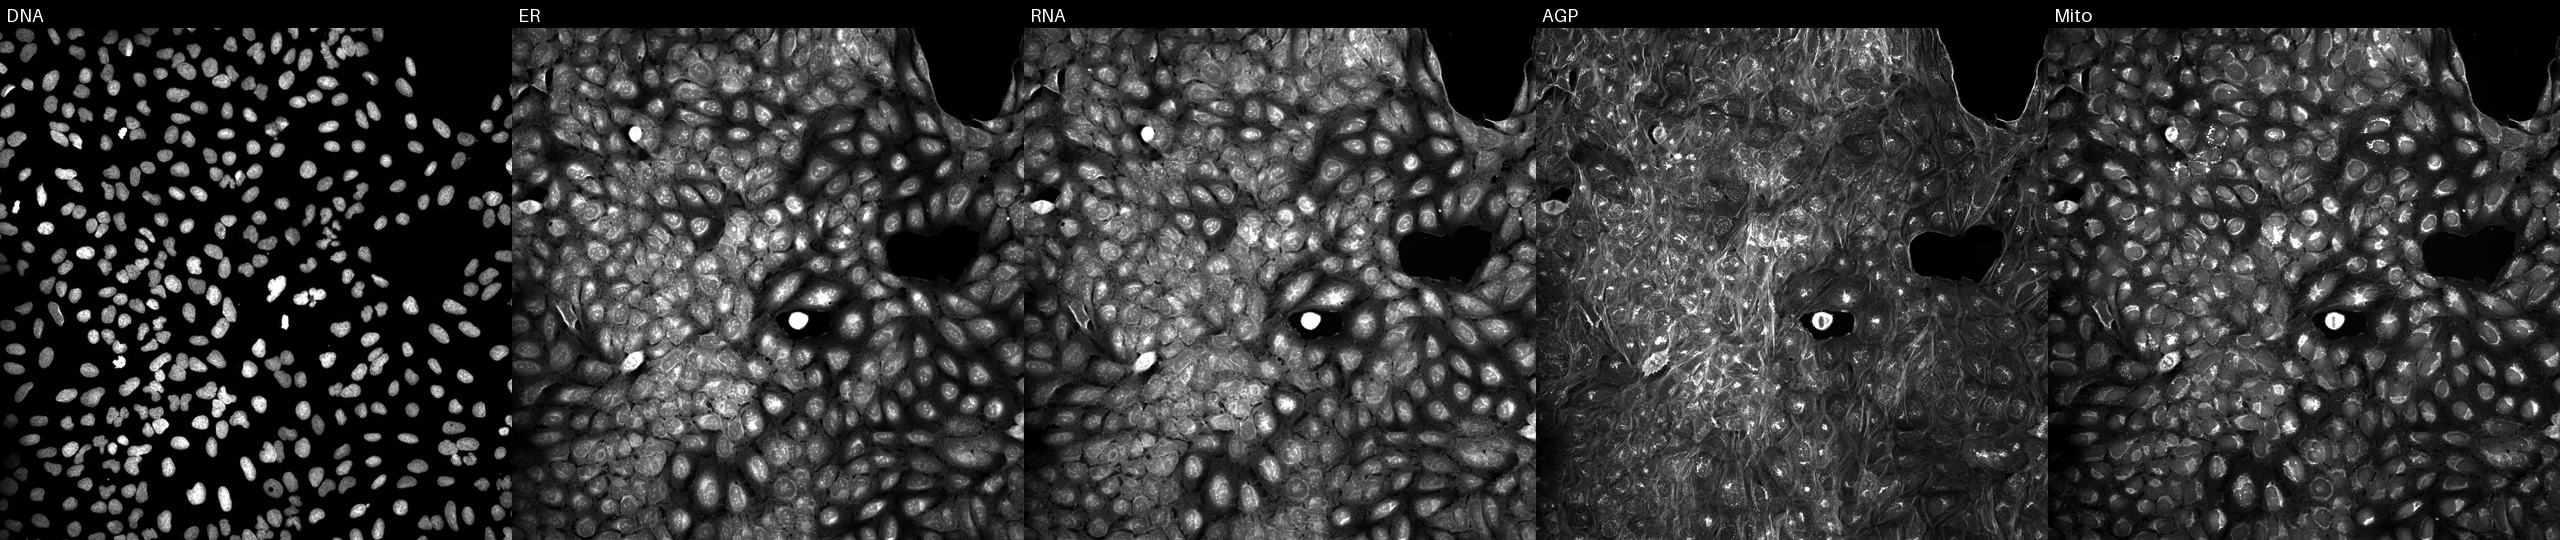
This image strip shows the five Cell Painting channels for a single field of U2OS cells treated with a small-molecule compound (InChIKey UWBSYMRUHRXZGS-UHFFFAOYSA-N). Panels show, left to right, Hoechst 33342, concanavalin A, SYTO 14, phalloidin and WGA, MitoTracker. Source 5, plate APTJUM105, well G05.